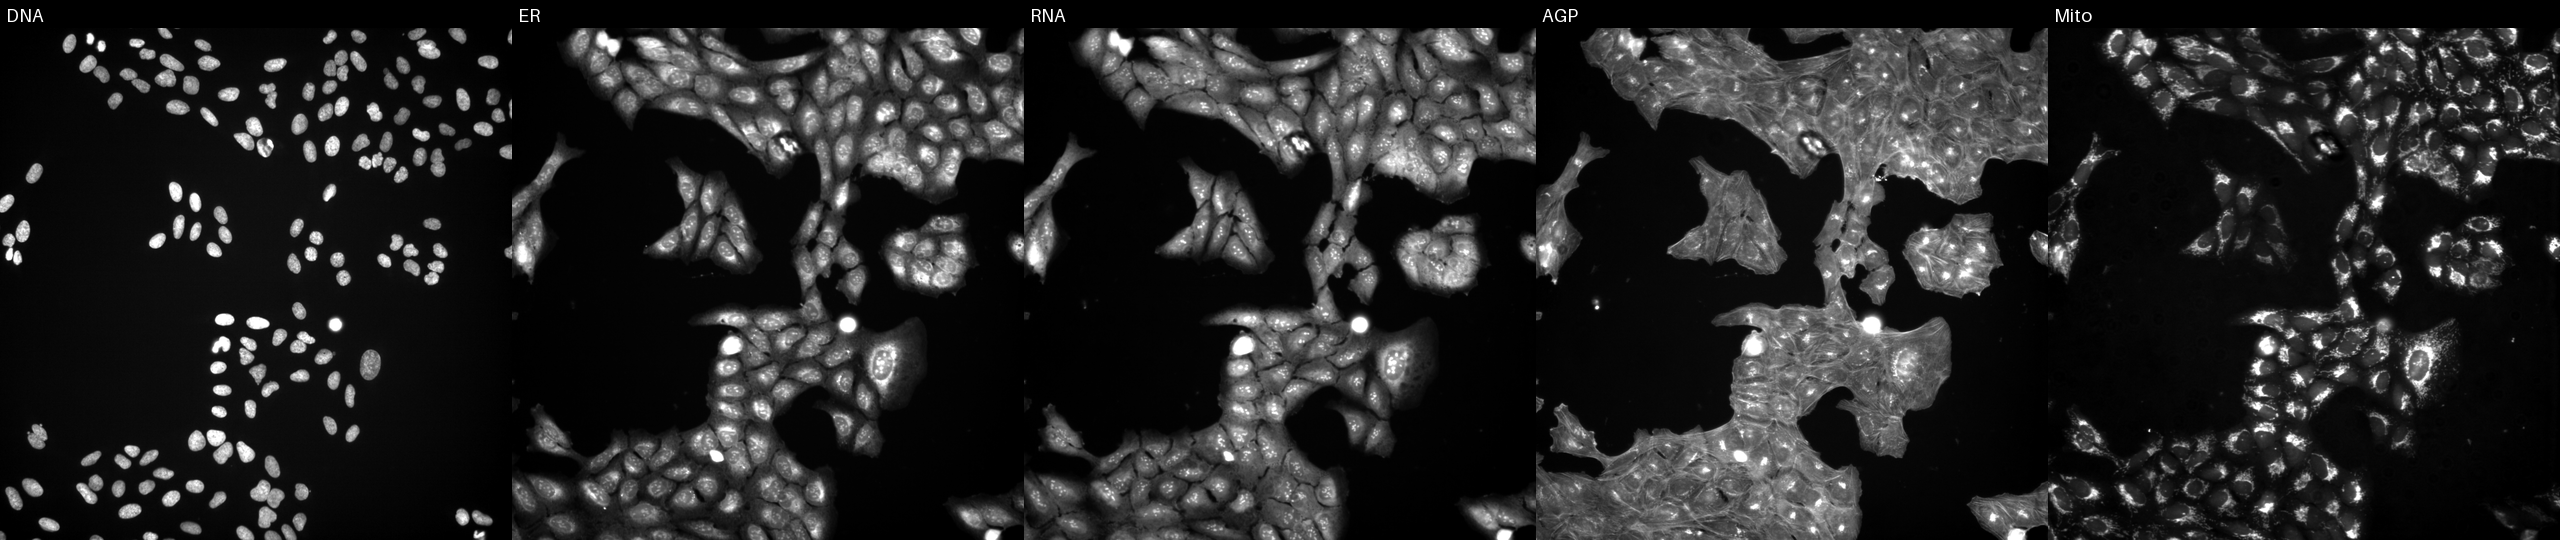
U2OS cells, Cell Painting assay, treated with DMSO vehicle only (negative control). The five panels, left to right, show Hoechst 33342, concanavalin A, SYTO 14, phalloidin and WGA, MitoTracker. Each panel is percentile-stretched 16-bit fluorescence. Source 3, plate JCPQC051, well M13.